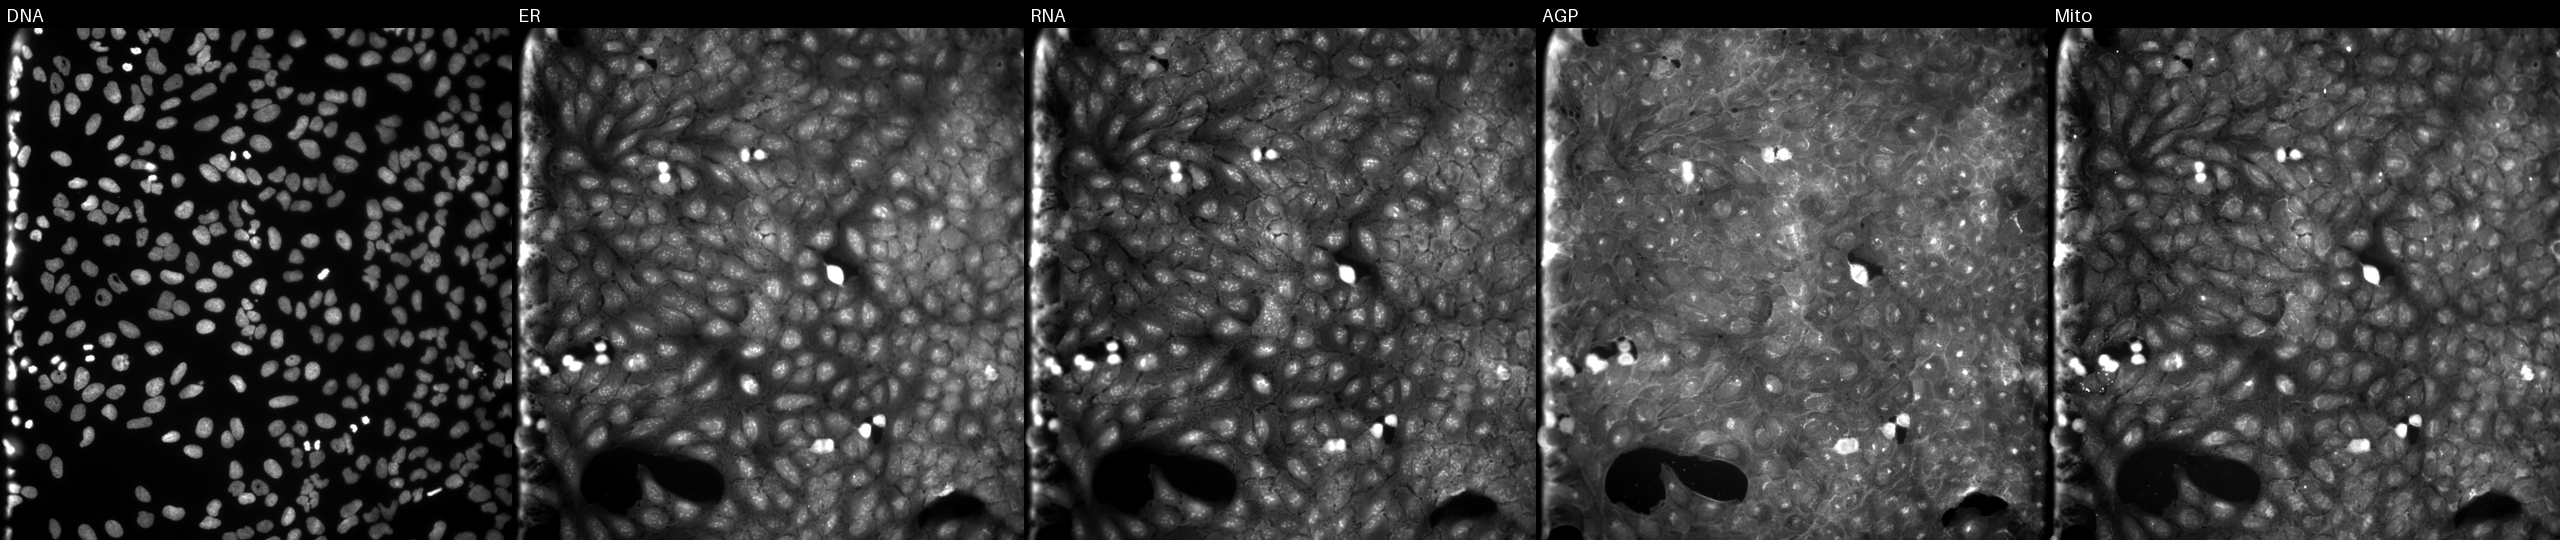
JUMP Cell Painting — COMPOUND plate. U2OS cells exposed to a small-molecule compound (InChIKey UIWUDYNTORXJAS-UHFFFAOYSA-N) [SMILES: O=S(=O)(CCN1CCCCC1)Oc1ccc(Cl)cc1Cl]. Channels (left→right): DNA (nuclei); ER (endoplasmic reticulum); RNA (nucleoli and cytoplasmic RNA); AGP (actin cytoskeleton, Golgi, and plasma membrane); Mito (mitochondria).